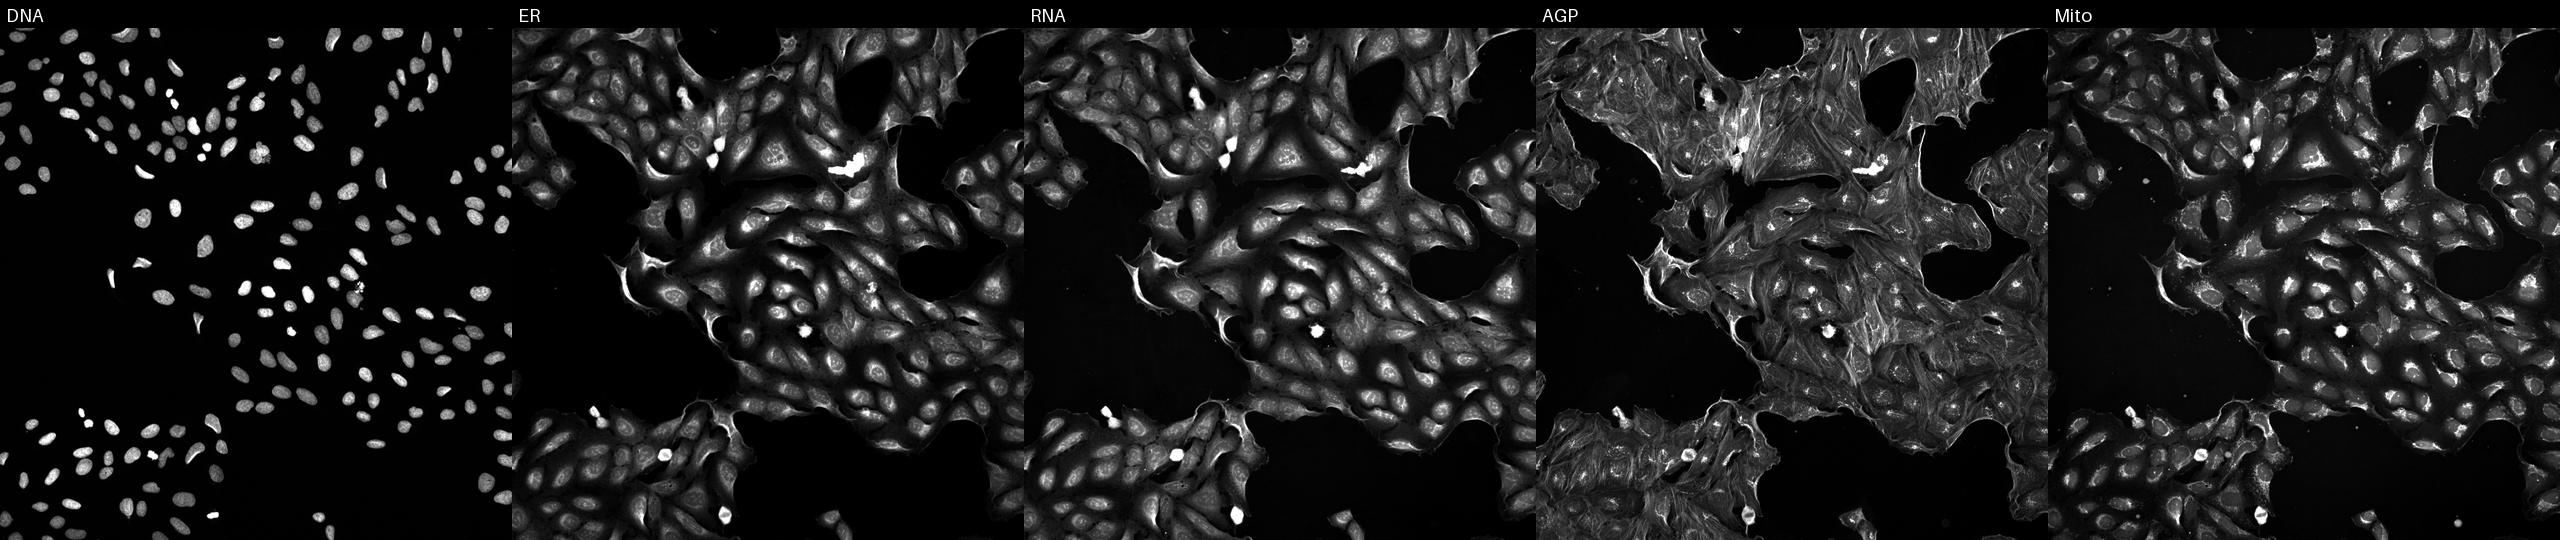
U2OS cells, Cell Painting assay, perturbed with a small-molecule compound (InChIKey XQYASZNUFDVMFH-UHFFFAOYSA-N). The five panels, left to right, show Hoechst 33342, concanavalin A, SYTO 14, phalloidin and WGA, MitoTracker. Each panel is percentile-stretched 16-bit fluorescence.